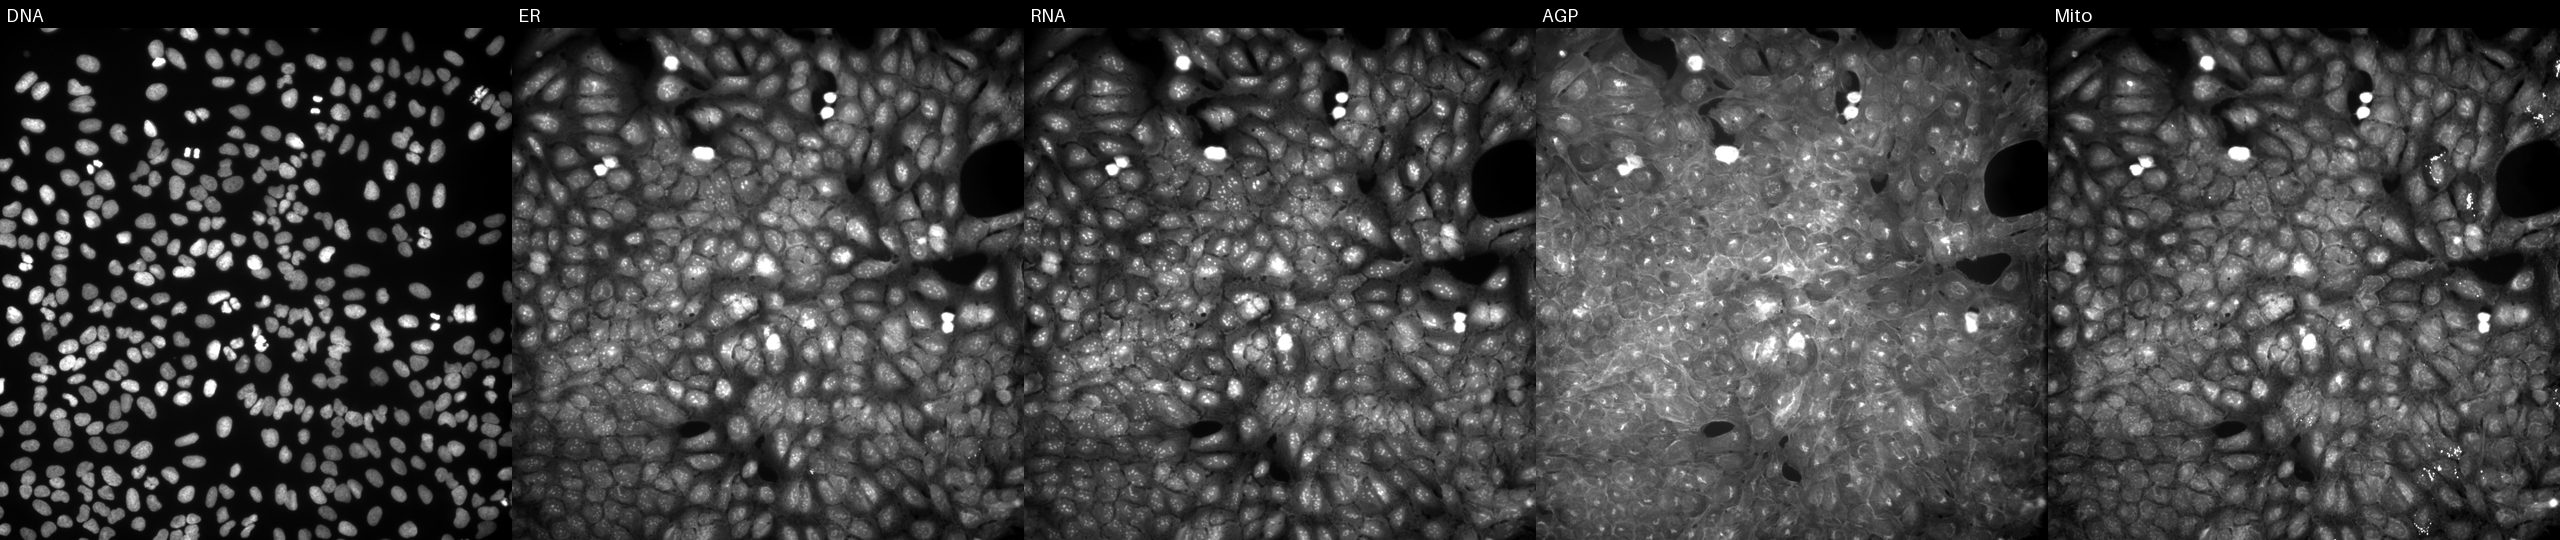
JUMP Cell Painting — COMPOUND plate. U2OS cells treated with TC-S-7004 (positive-control compound). Channels (left→right): Hoechst 33342, concanavalin A, SYTO 14, phalloidin and WGA, MitoTracker.